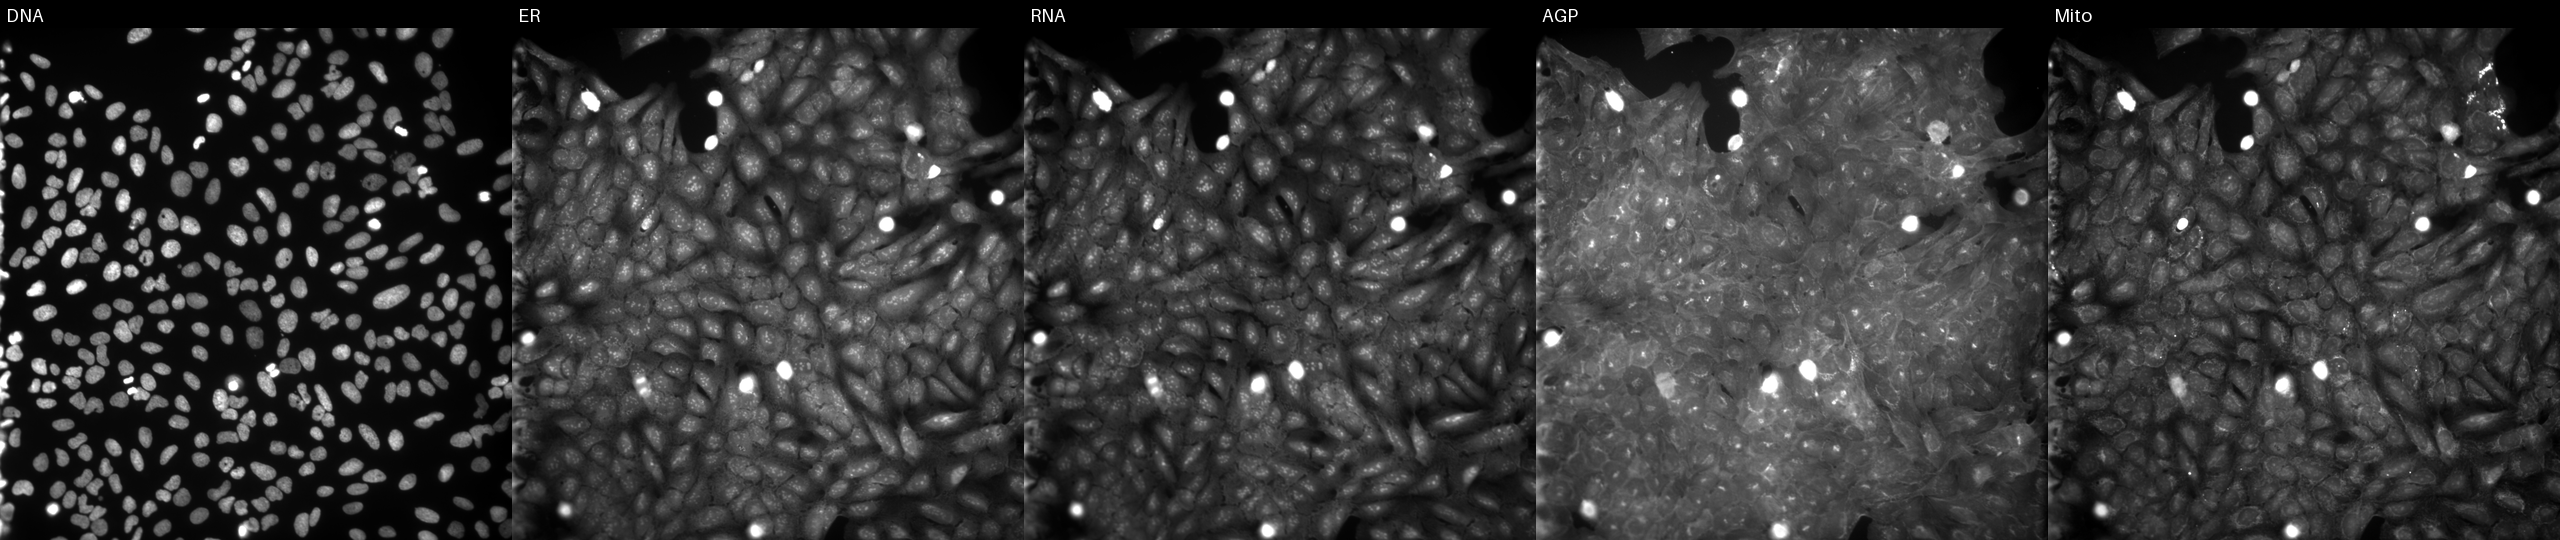
Five-channel Cell Painting image of U2OS cells treated with a small-molecule compound (InChIKey KMNDFMMYEPEZNX-UHFFFAOYSA-N). Panels show, left to right, DNA, ER, RNA, AGP, and Mito.